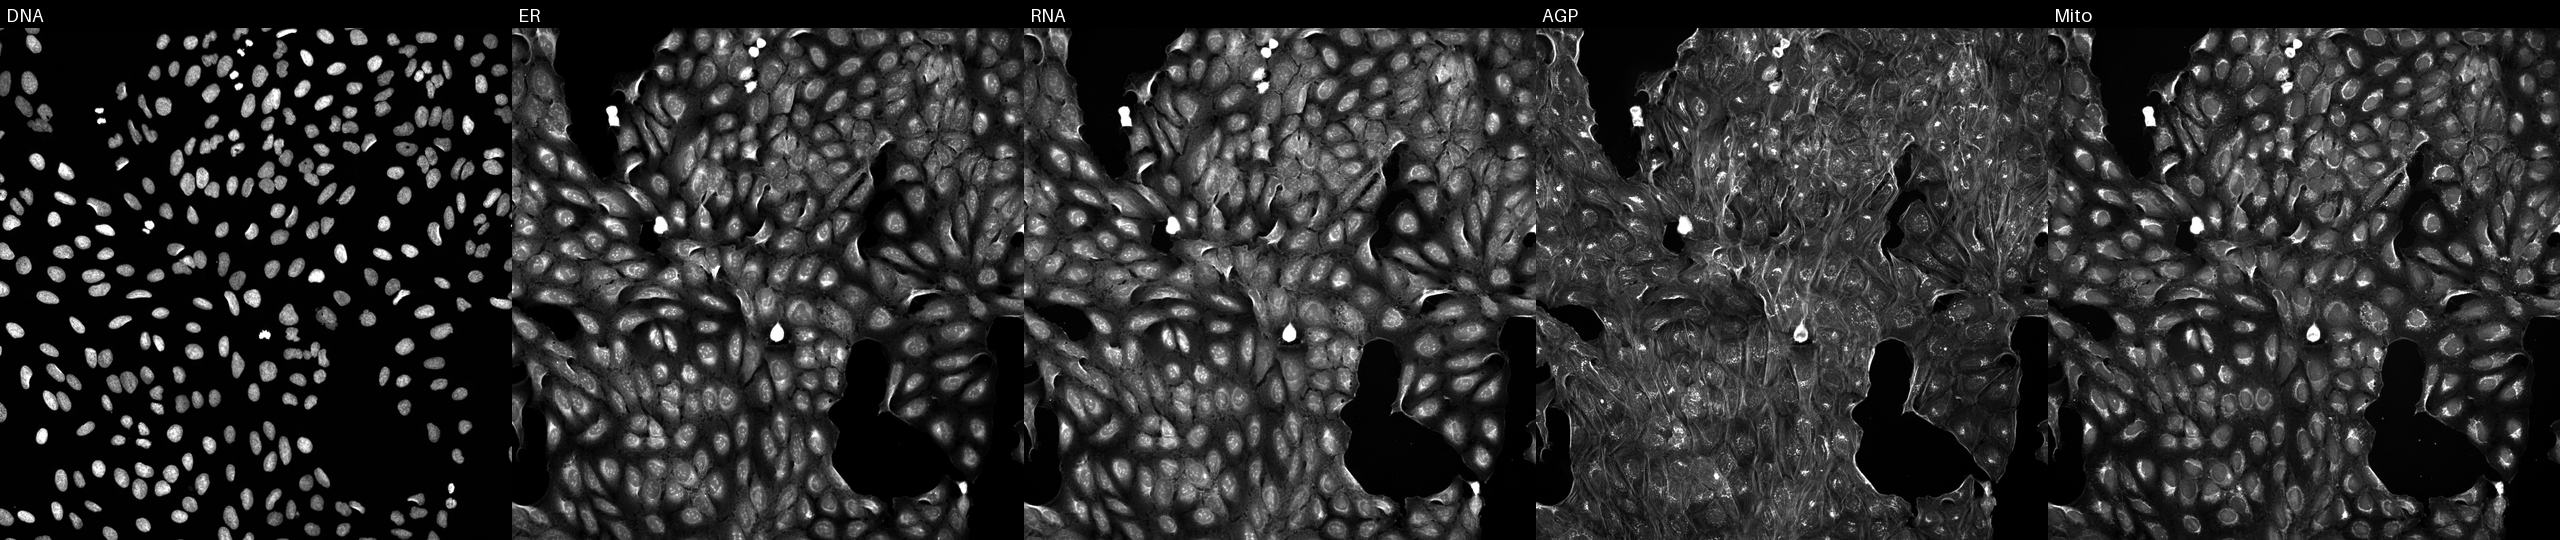
JUMP Cell Painting — COMPOUND plate. U2OS cells exposed to DMSO alone as a negative control. Panels show, left to right, Hoechst 33342, concanavalin A, SYTO 14, phalloidin and WGA, MitoTracker. Source 5, plate APTJUM105, well J02.